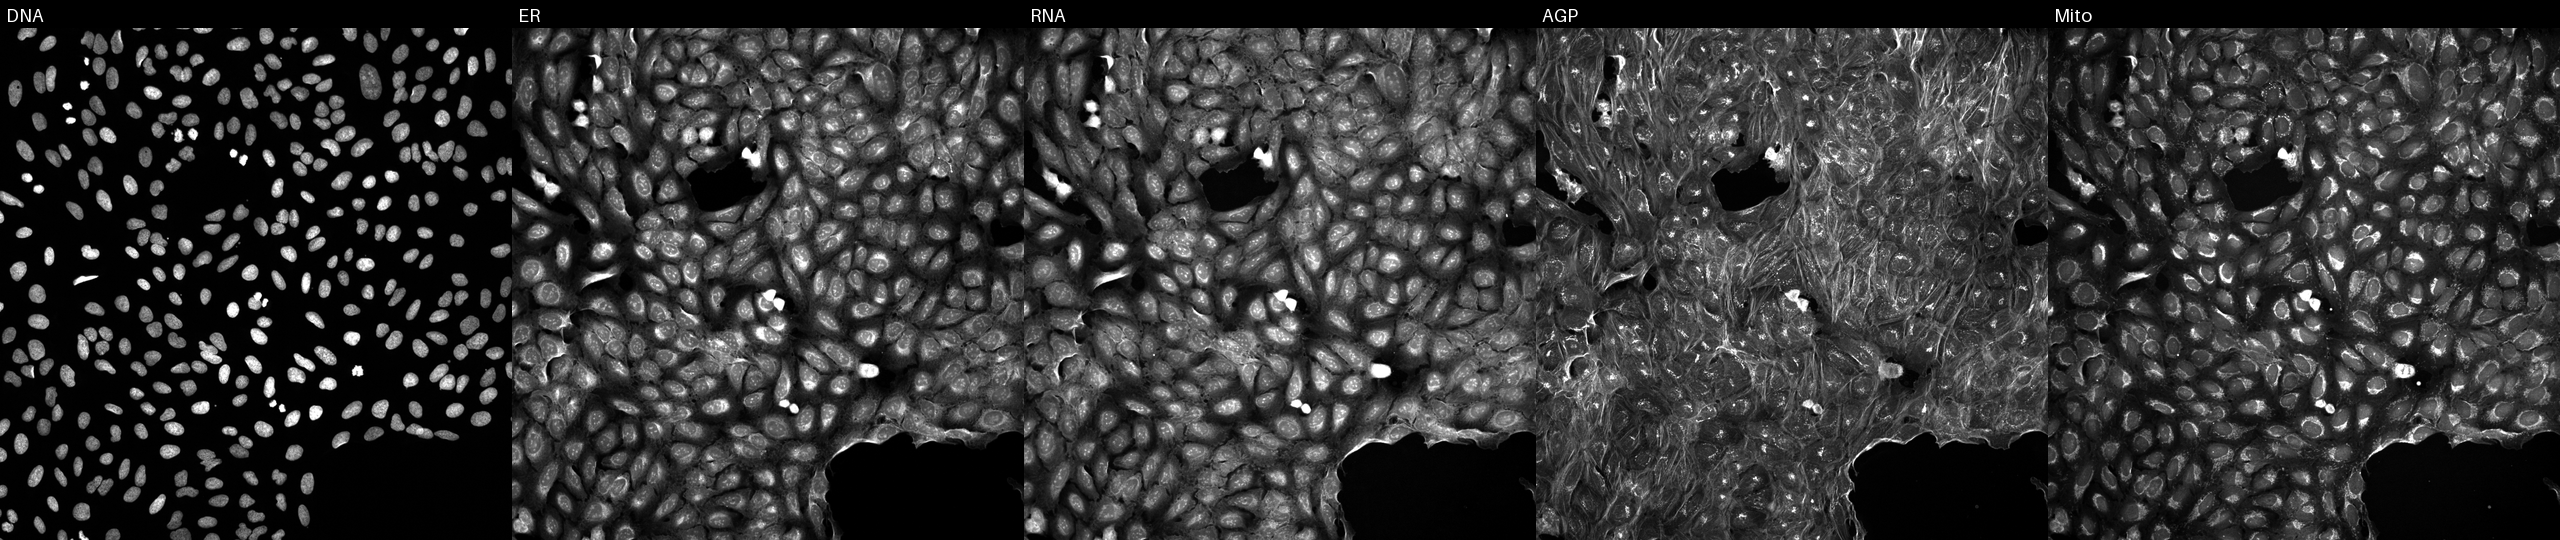
Panels show, left to right, DNA, ER, RNA, AGP, and Mito. U2OS osteosarcoma cells treated with a small-molecule compound [SMILES: CC(NC(=O)CCc1nc(=O)c2ccccc2[nH]1)c1ccccc1]. Cell Painting assay, JUMP-CP dataset.